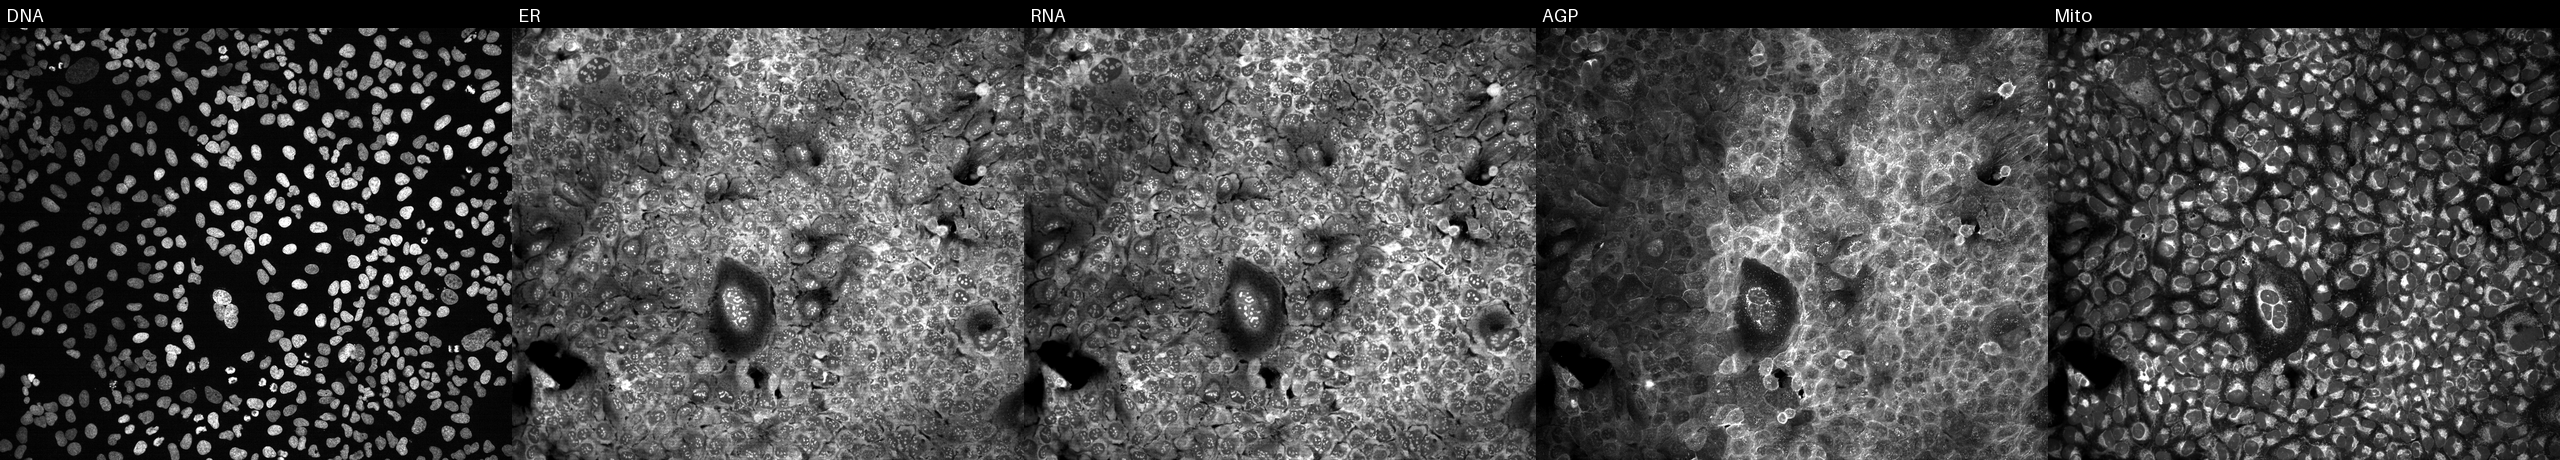
JUMP Cell Painting — CRISPR plate. U2OS cells with no CRISPR guide (negative control). From left to right: DNA (nuclei); ER (endoplasmic reticulum); RNA (nucleoli and cytoplasmic RNA); AGP (actin cytoskeleton, Golgi, and plasma membrane); Mito (mitochondria). Source 13, plate CP-CC9-R6-19, well J23.